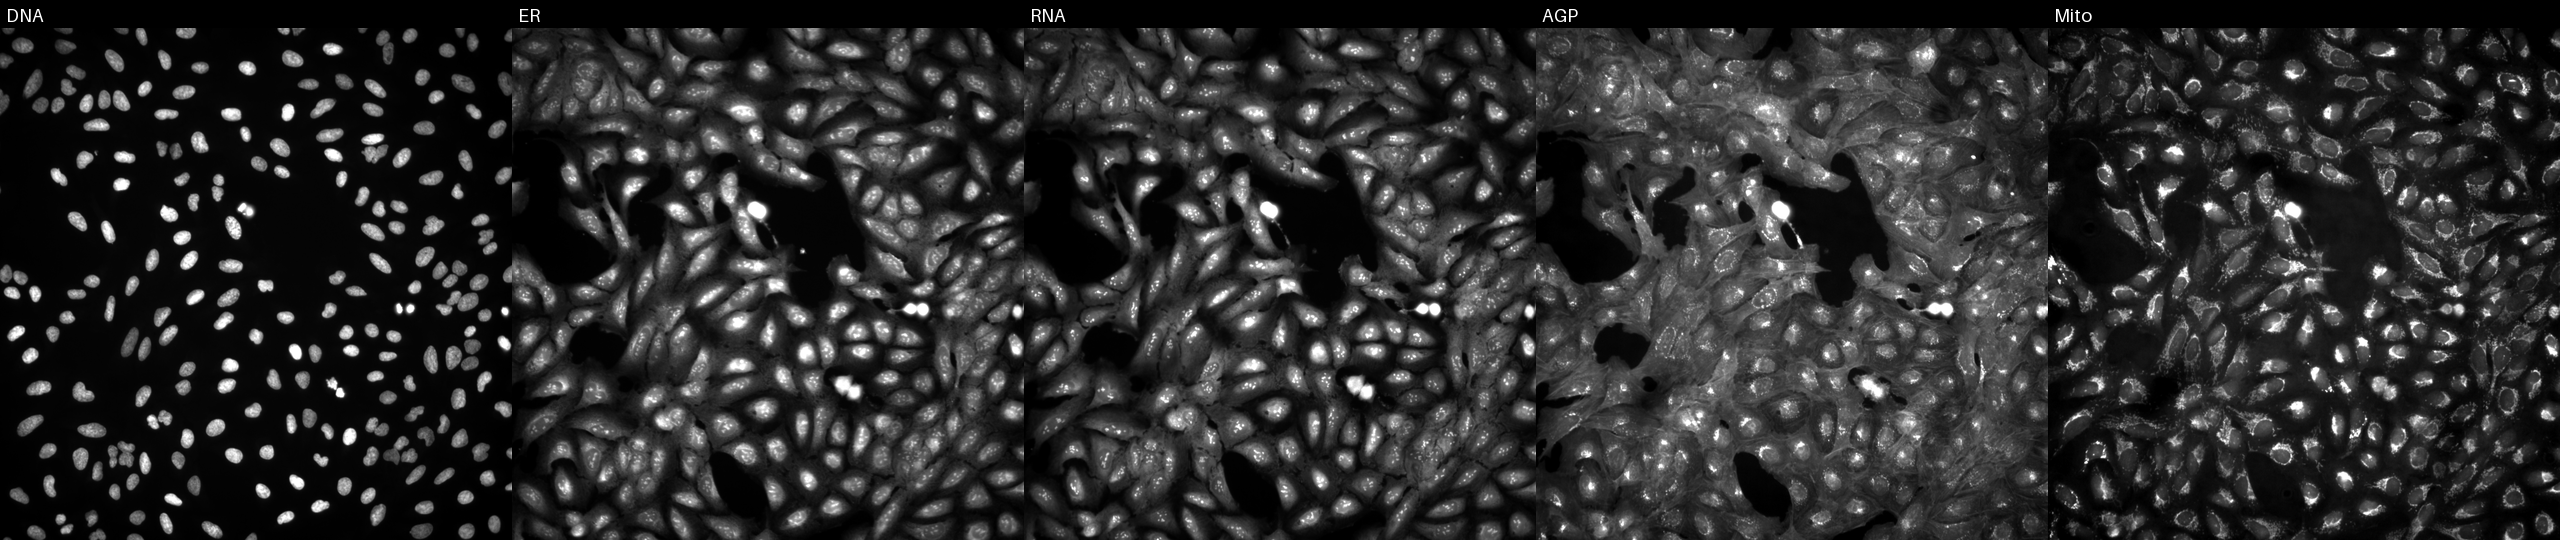
This image strip shows the five Cell Painting channels for a single field of U2OS cells untreated (empty-well control). Panels show, left to right, DNA, ER, RNA, AGP, and Mito.